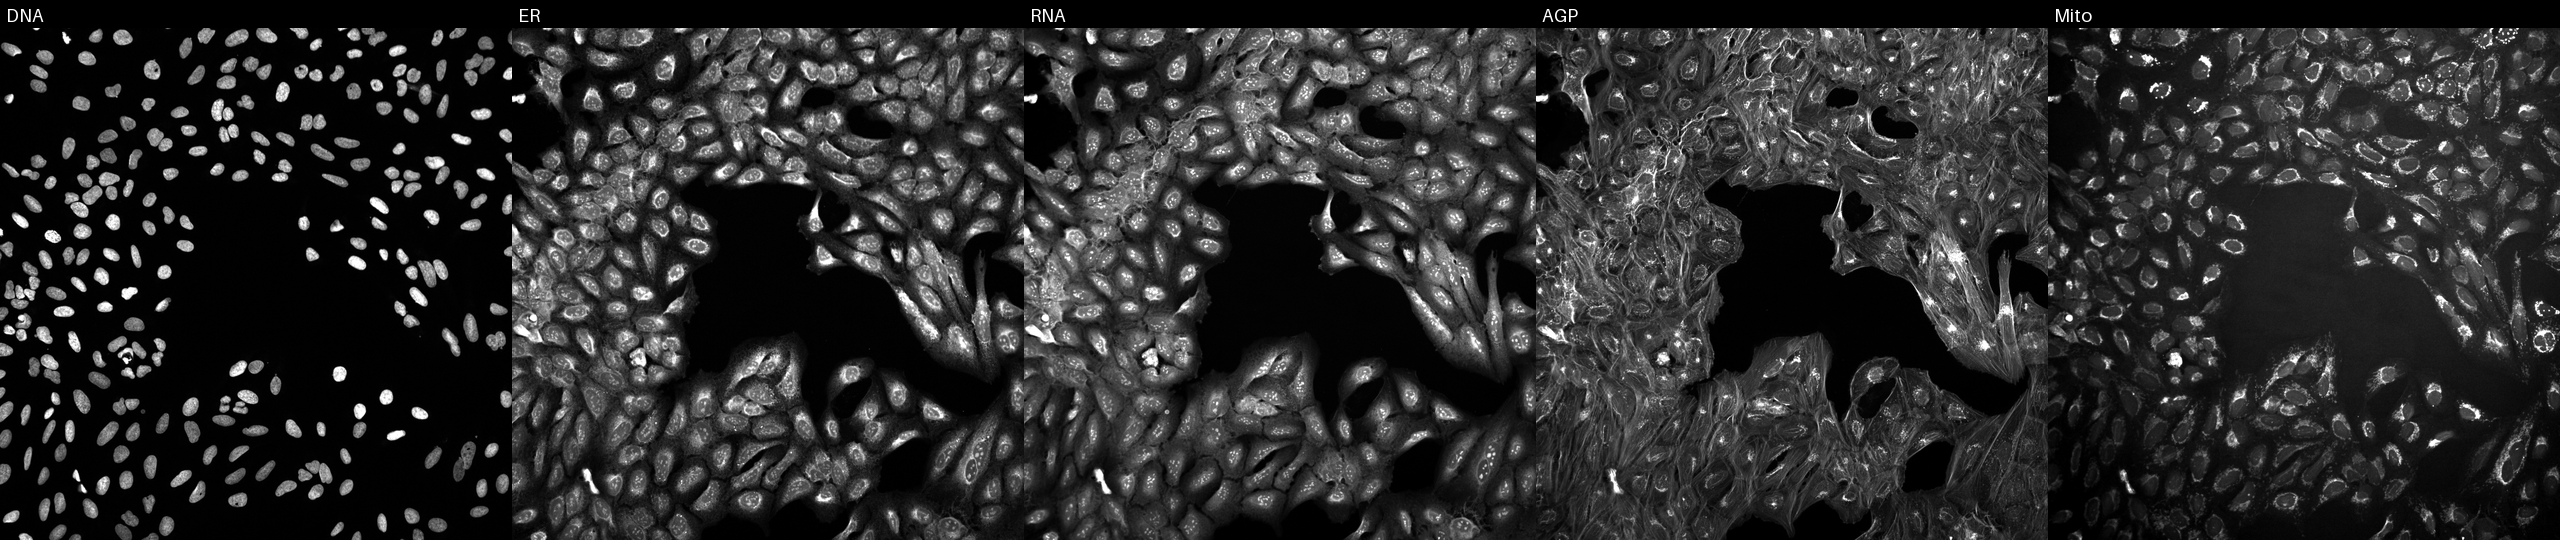
This image strip shows the five Cell Painting channels for a single field of U2OS cells treated with a small-molecule compound. The five panels, left to right, show Hoechst 33342, concanavalin A, SYTO 14, phalloidin and WGA, MitoTracker.